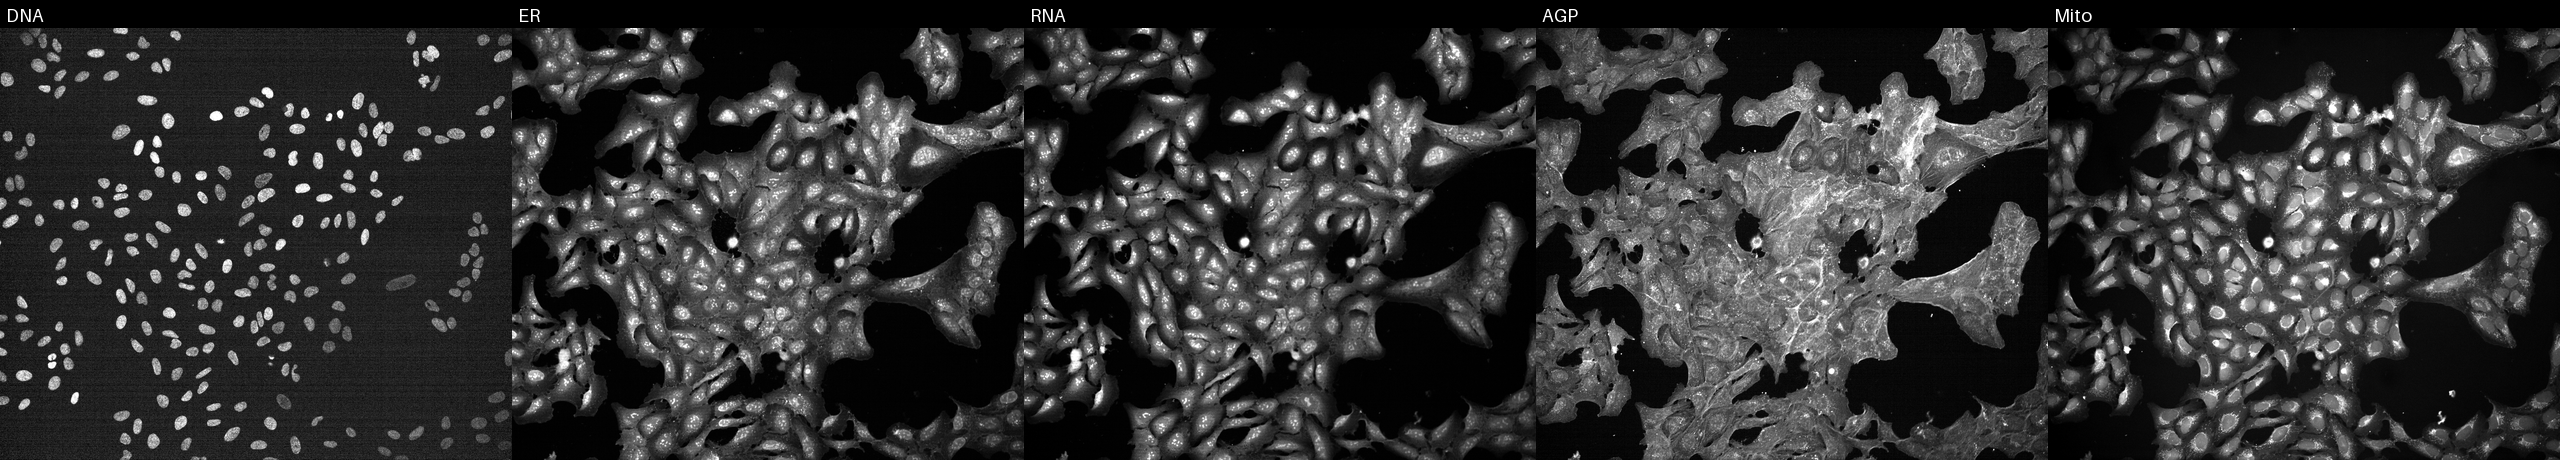
JUMP Cell Painting — TARGET2 plate. U2OS cells perturbed with a small-molecule compound (InChIKey ALBKMJDFBZVHAK-UHFFFAOYSA-N) (JUMP id JCP2022_002118). Panels show, left to right, Hoechst 33342, concanavalin A, SYTO 14, phalloidin and WGA, MitoTracker. Source 7, plate CP1-SC1-25, well N16.